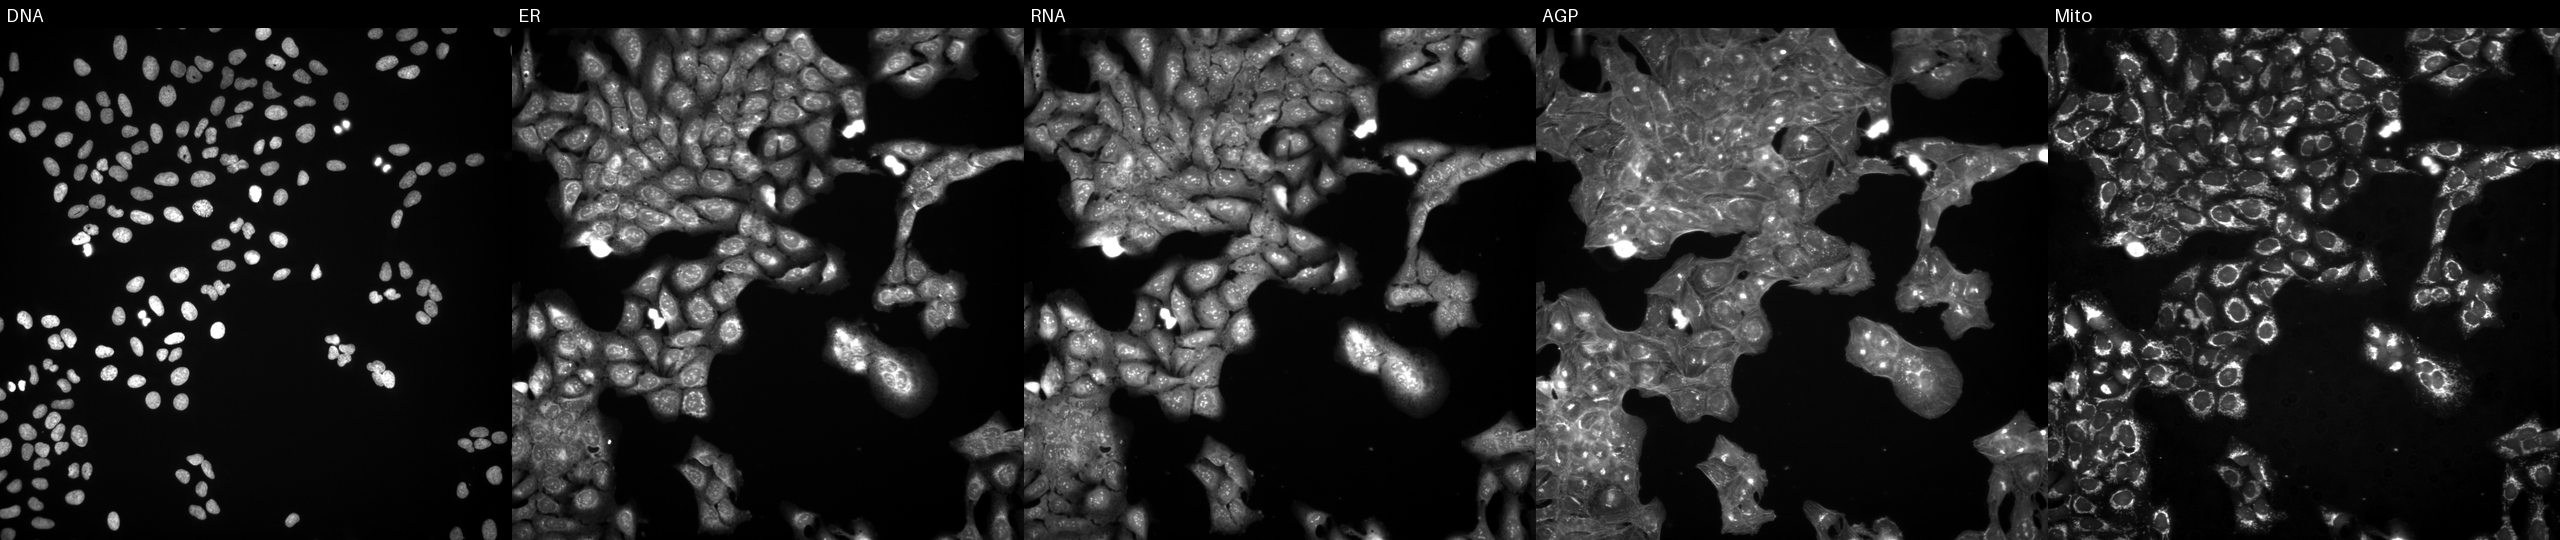
Panels show, left to right, DNA, ER, RNA, AGP, and Mito. U2OS osteosarcoma cells exposed to a small-molecule compound (InChIKey AFJRDFWMXUECEW-UHFFFAOYSA-N). Cell Painting assay, JUMP-CP dataset.